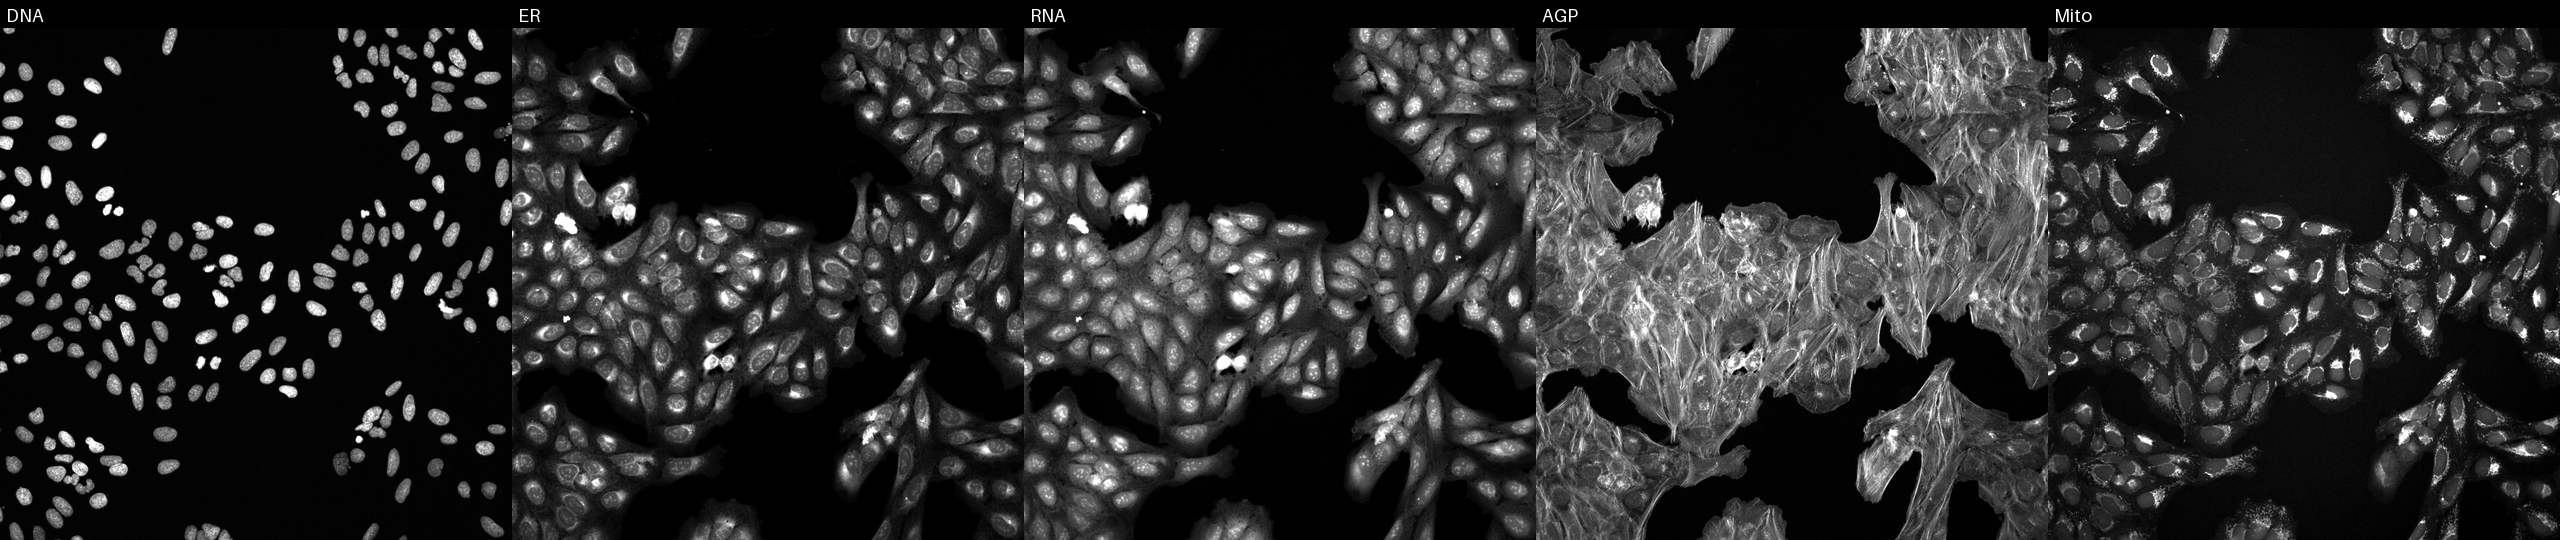
The five panels, left to right, show DNA (nuclei); ER (endoplasmic reticulum); RNA (nucleoli and cytoplasmic RNA); AGP (actin cytoskeleton, Golgi, and plasma membrane); Mito (mitochondria). U2OS osteosarcoma cells exposed to a small-molecule compound [SMILES: O=C(Nc1cccc2ccccc12)C1CCCN(S(=O)(=O)c2cccs2)C1]. Cell Painting assay, JUMP-CP dataset. Source 6, plate 110000293082, well J05.